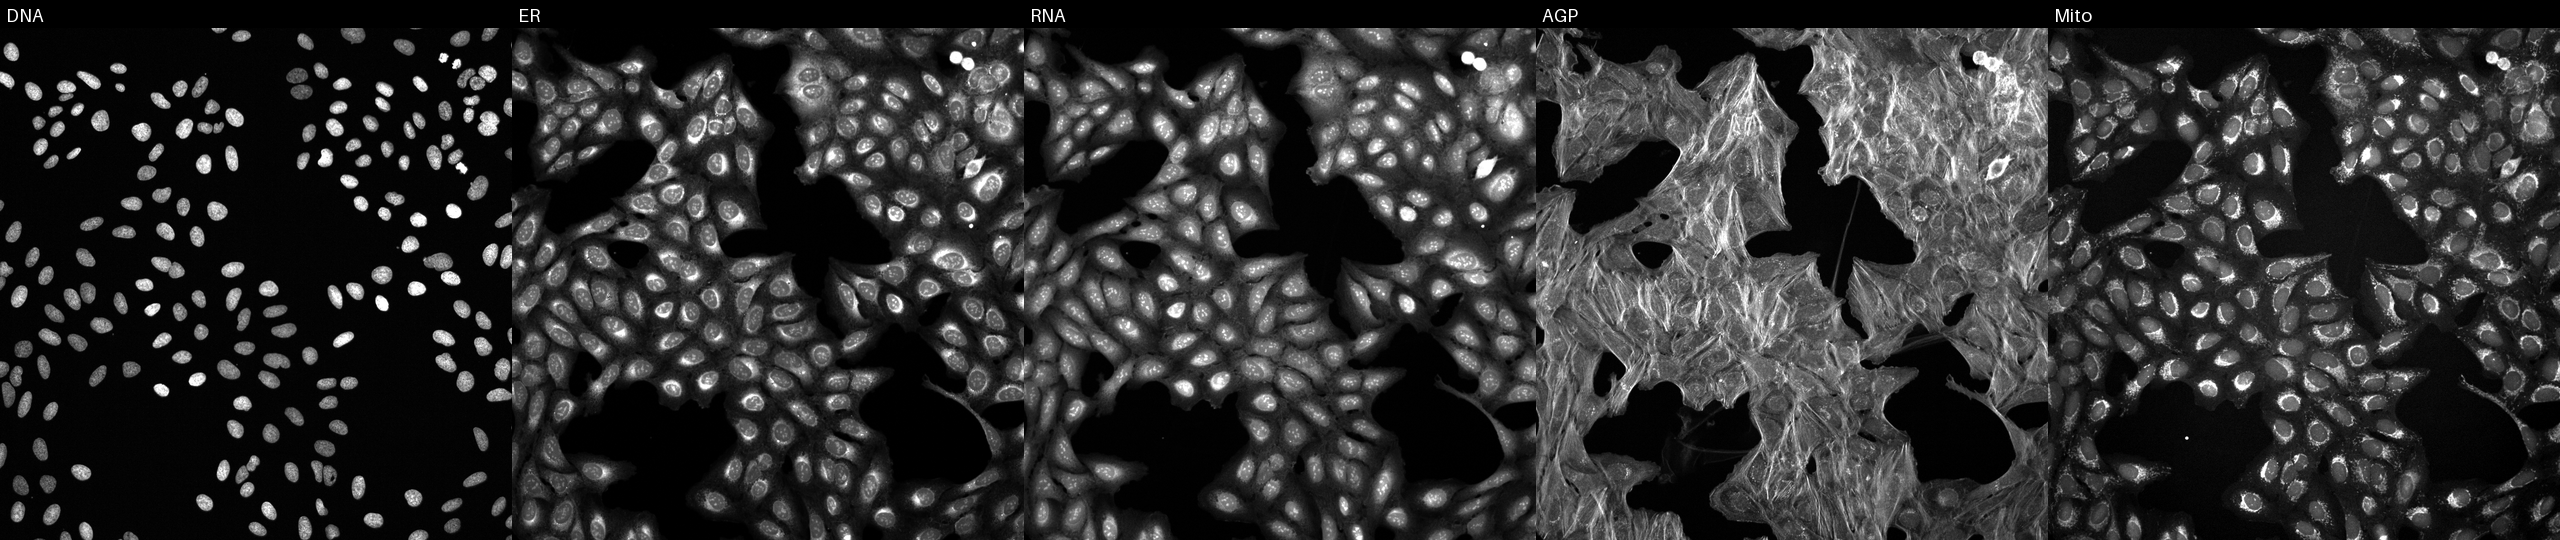
Five-channel Cell Painting image of U2OS cells perturbed with a small-molecule compound (InChIKey HFNKQEVNSGCOJV-UHFFFAOYSA-N). From left to right: DNA (nuclei); ER (endoplasmic reticulum); RNA (nucleoli and cytoplasmic RNA); AGP (actin cytoskeleton, Golgi, and plasma membrane); Mito (mitochondria).